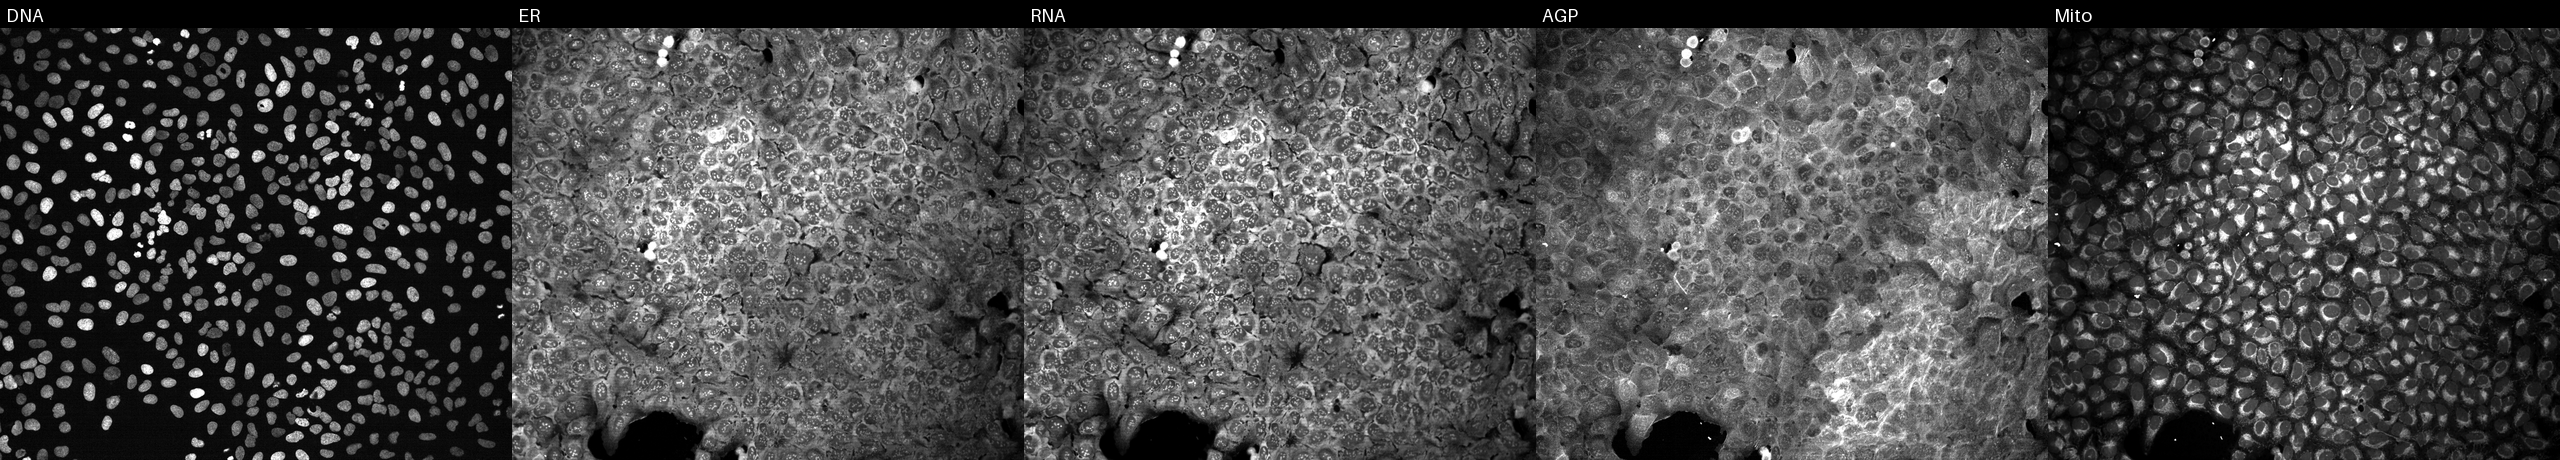
U2OS cells, Cell Painting assay, with no CRISPR guide (negative control) (JUMP id JCP2022_800001). Channels (left→right): Hoechst 33342, concanavalin A, SYTO 14, phalloidin and WGA, MitoTracker. Each panel is percentile-stretched 16-bit fluorescence.